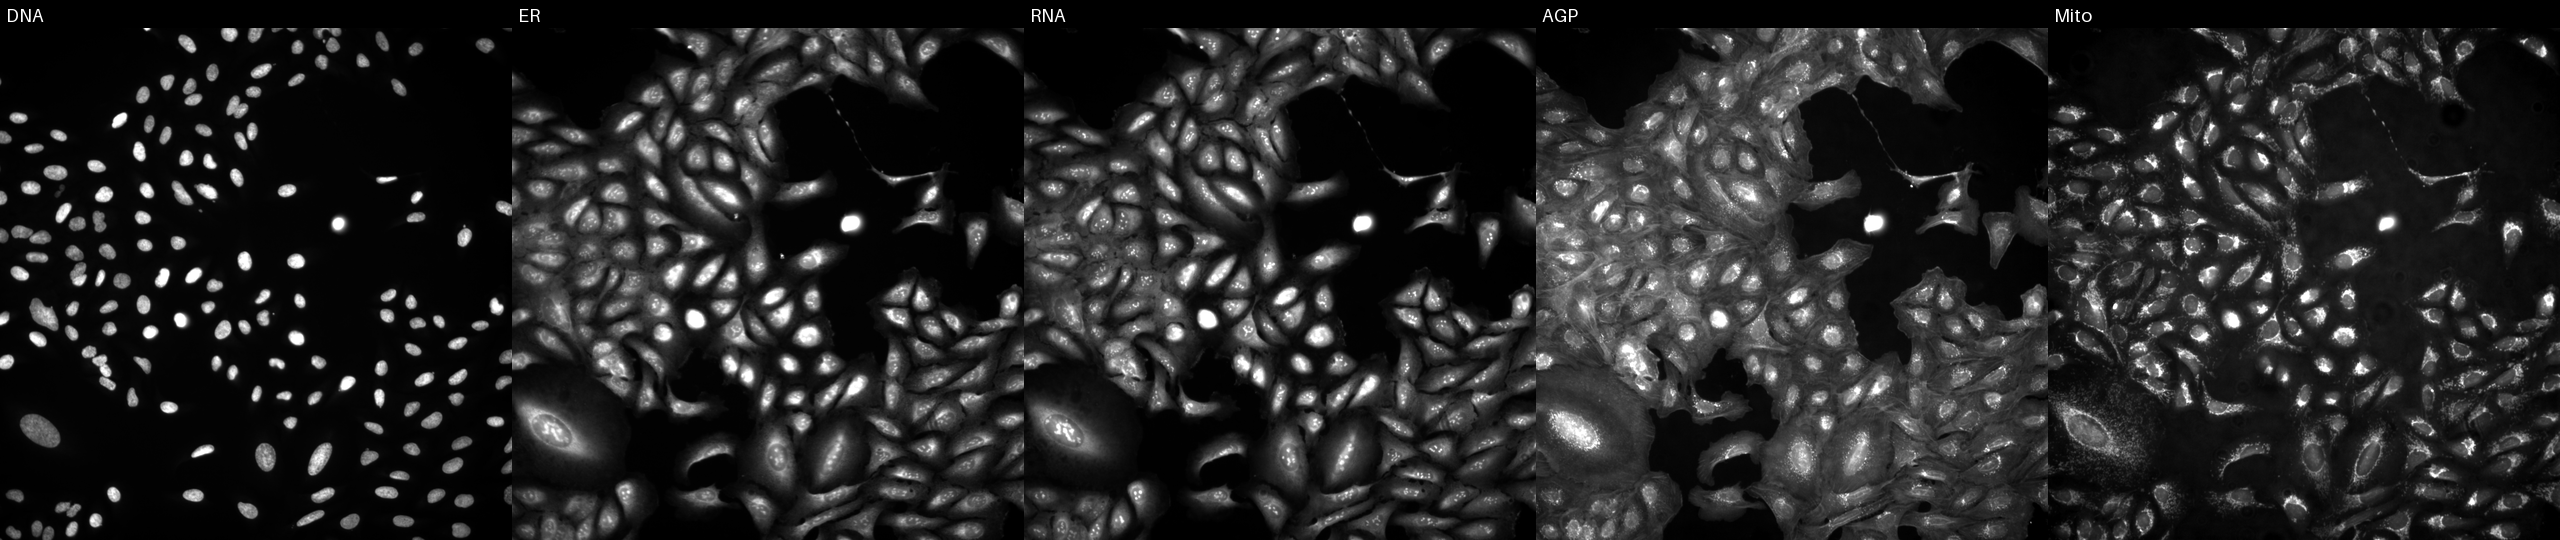
U2OS cells, Cell Painting assay, untreated (empty-well control) (JUMP id JCP2022_999999). Panels show, left to right, DNA, ER, RNA, AGP, and Mito. Each panel is percentile-stretched 16-bit fluorescence.